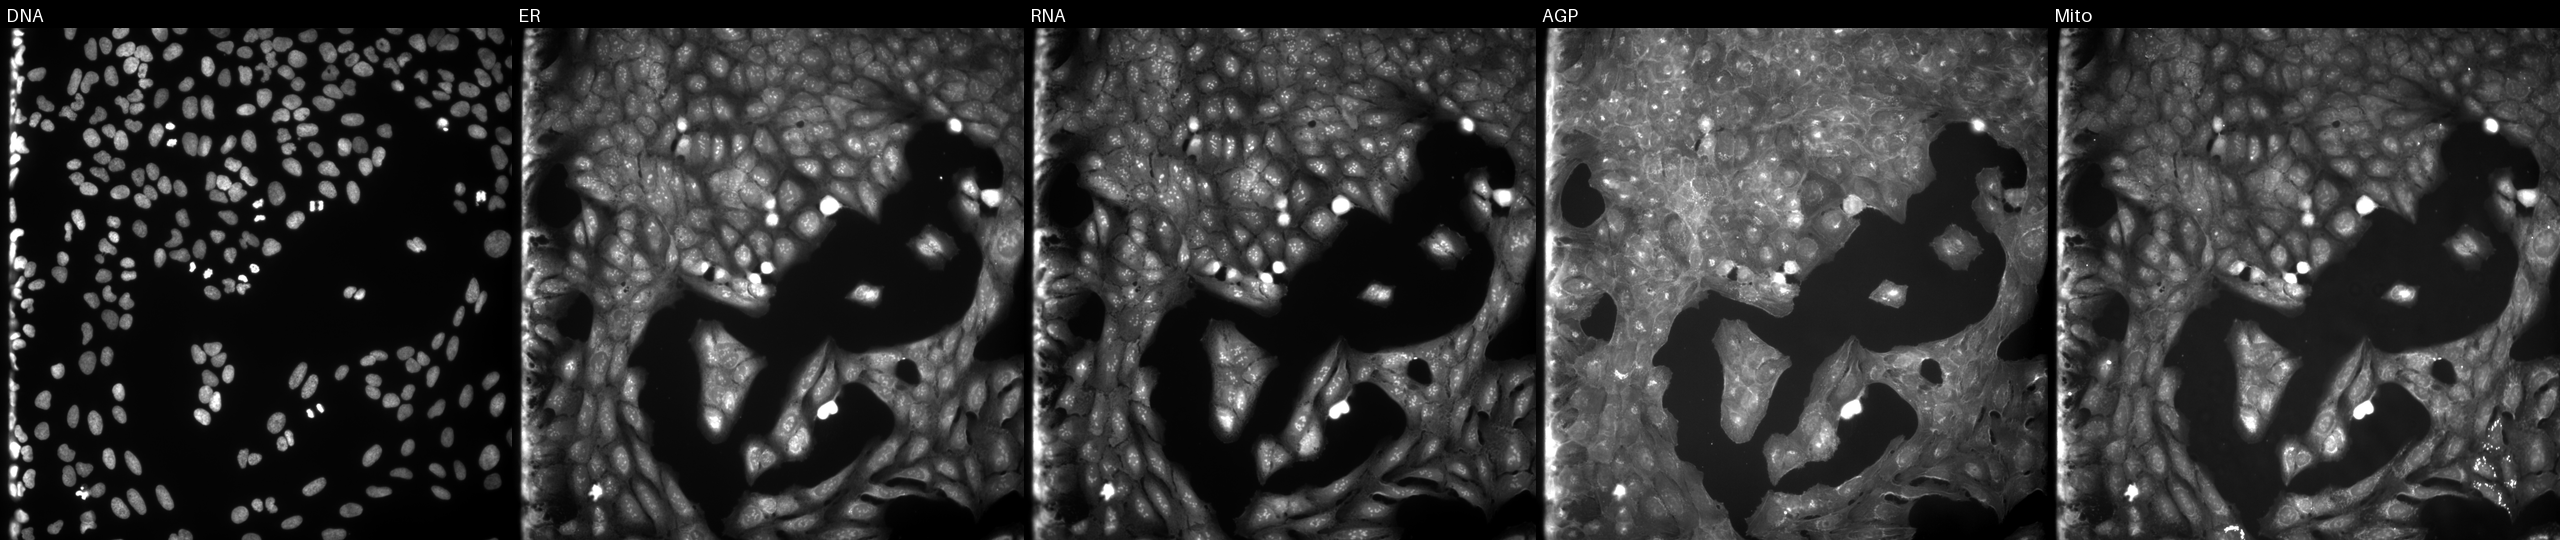
This image strip shows the five Cell Painting channels for a single field of U2OS cells treated with a small-molecule compound (InChIKey HYYHTFCFCQVCSB-UHFFFAOYSA-N) [SMILES: Fc1ccc(C2=Nc3cccc4cccc(c34)N2)cc1] (JUMP id JCP2022_033541). Channels (left→right): DNA (nuclei); ER (endoplasmic reticulum); RNA (nucleoli and cytoplasmic RNA); AGP (actin cytoskeleton, Golgi, and plasma membrane); Mito (mitochondria). Source 9, plate GR00003382, well K14.